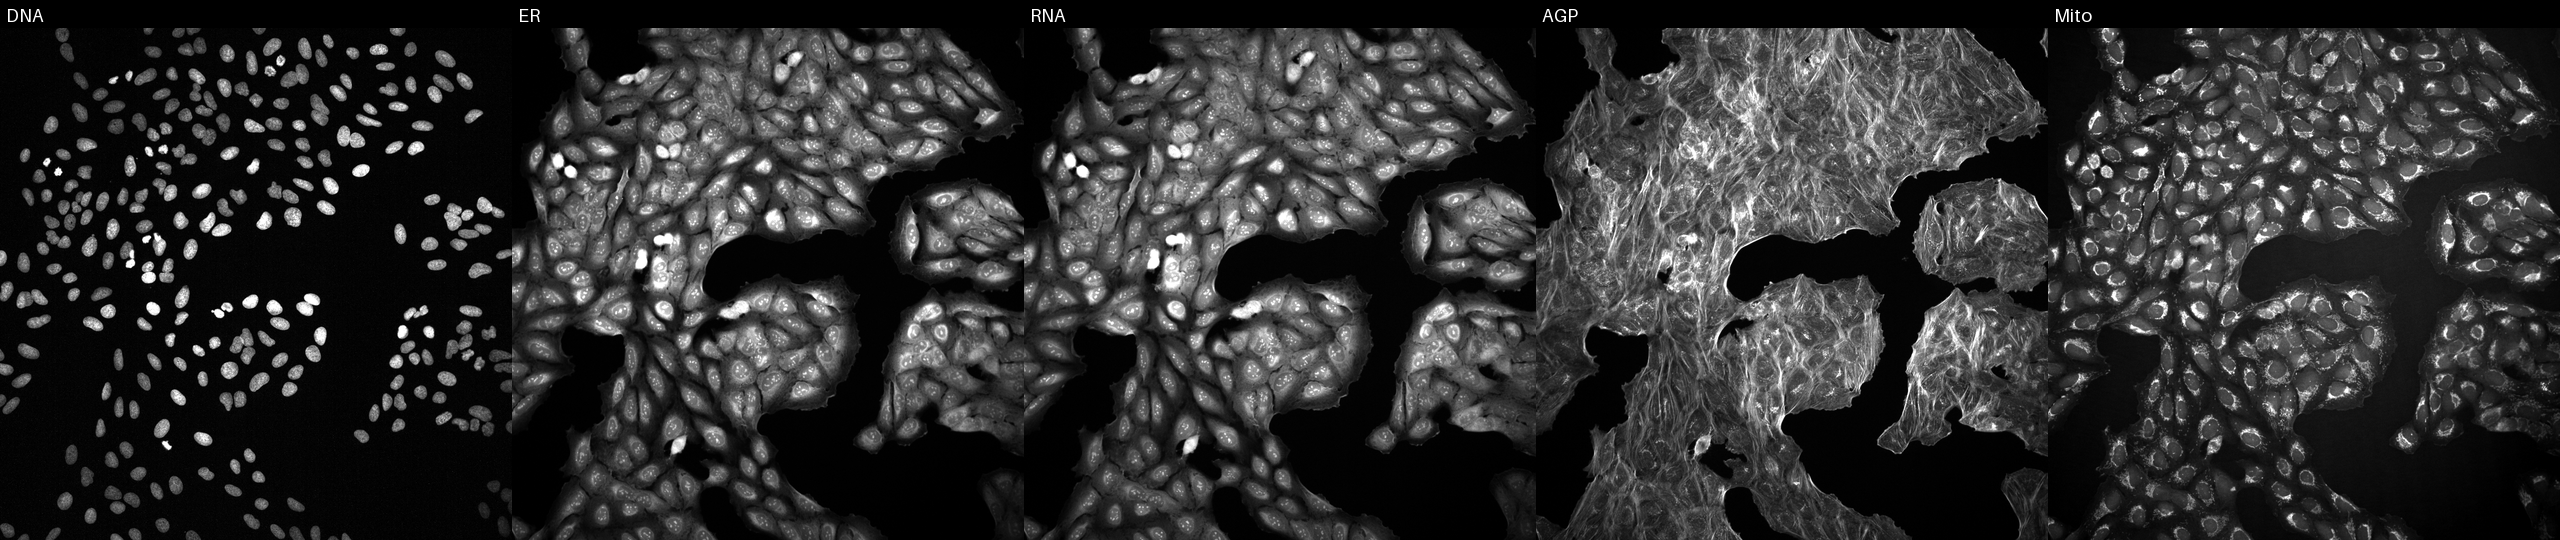
JUMP Cell Painting — COMPOUND plate. U2OS cells treated with DMSO vehicle only (negative control) (JUMP id JCP2022_033924). Channels (left→right): DNA (nuclei); ER (endoplasmic reticulum); RNA (nucleoli and cytoplasmic RNA); AGP (actin cytoskeleton, Golgi, and plasma membrane); Mito (mitochondria).